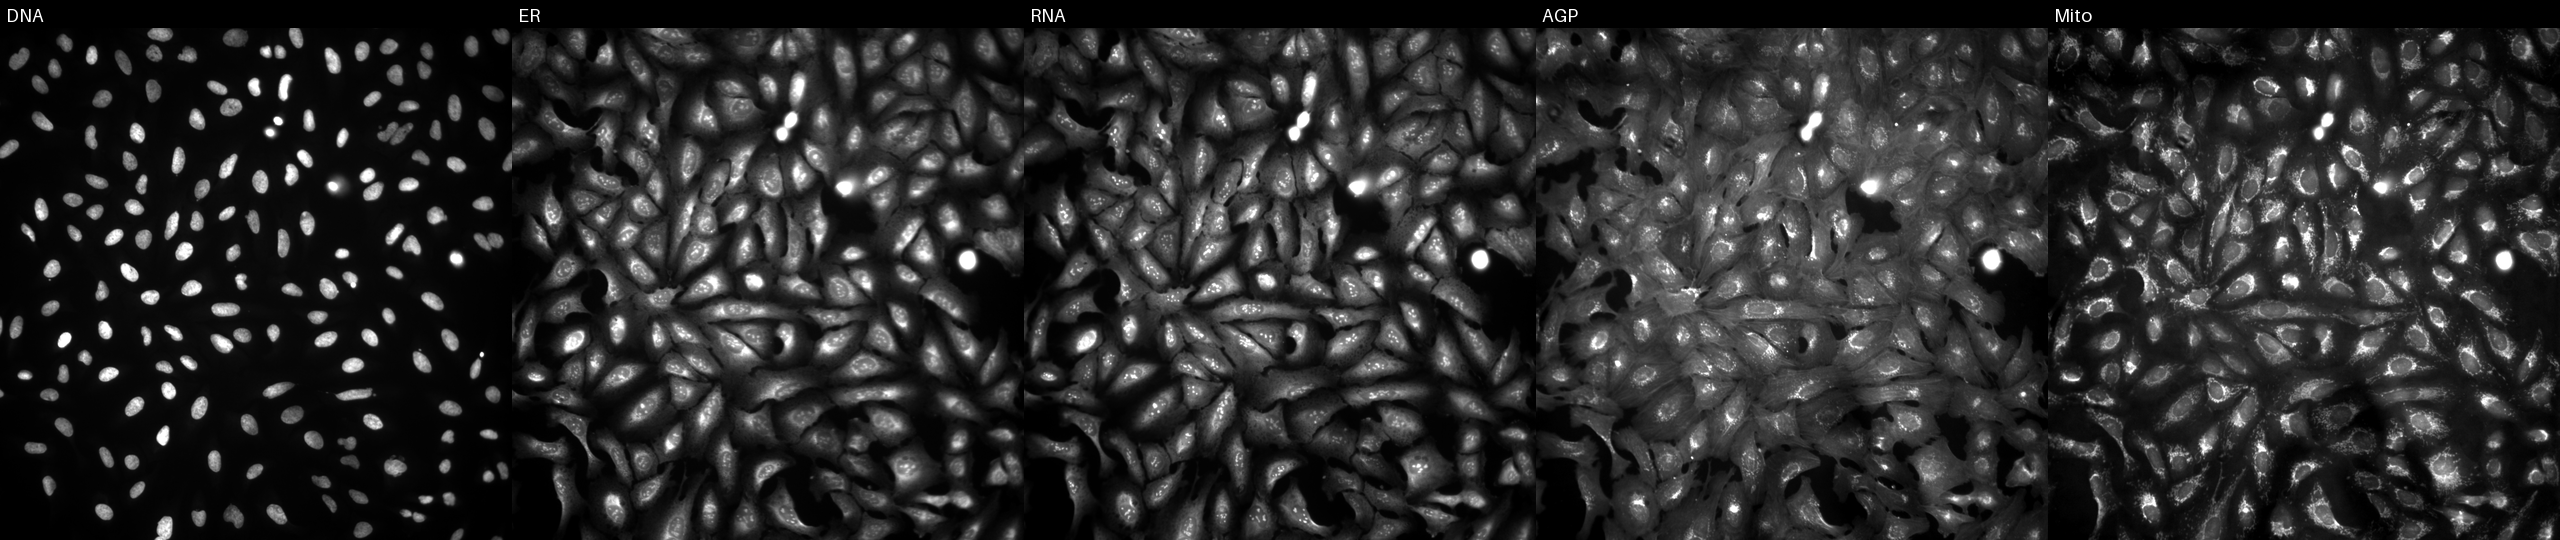
Five-channel Cell Painting image of U2OS cells transduced with an ORF construct for CLINT1. Panels show, left to right, DNA, ER, RNA, AGP, and Mito.